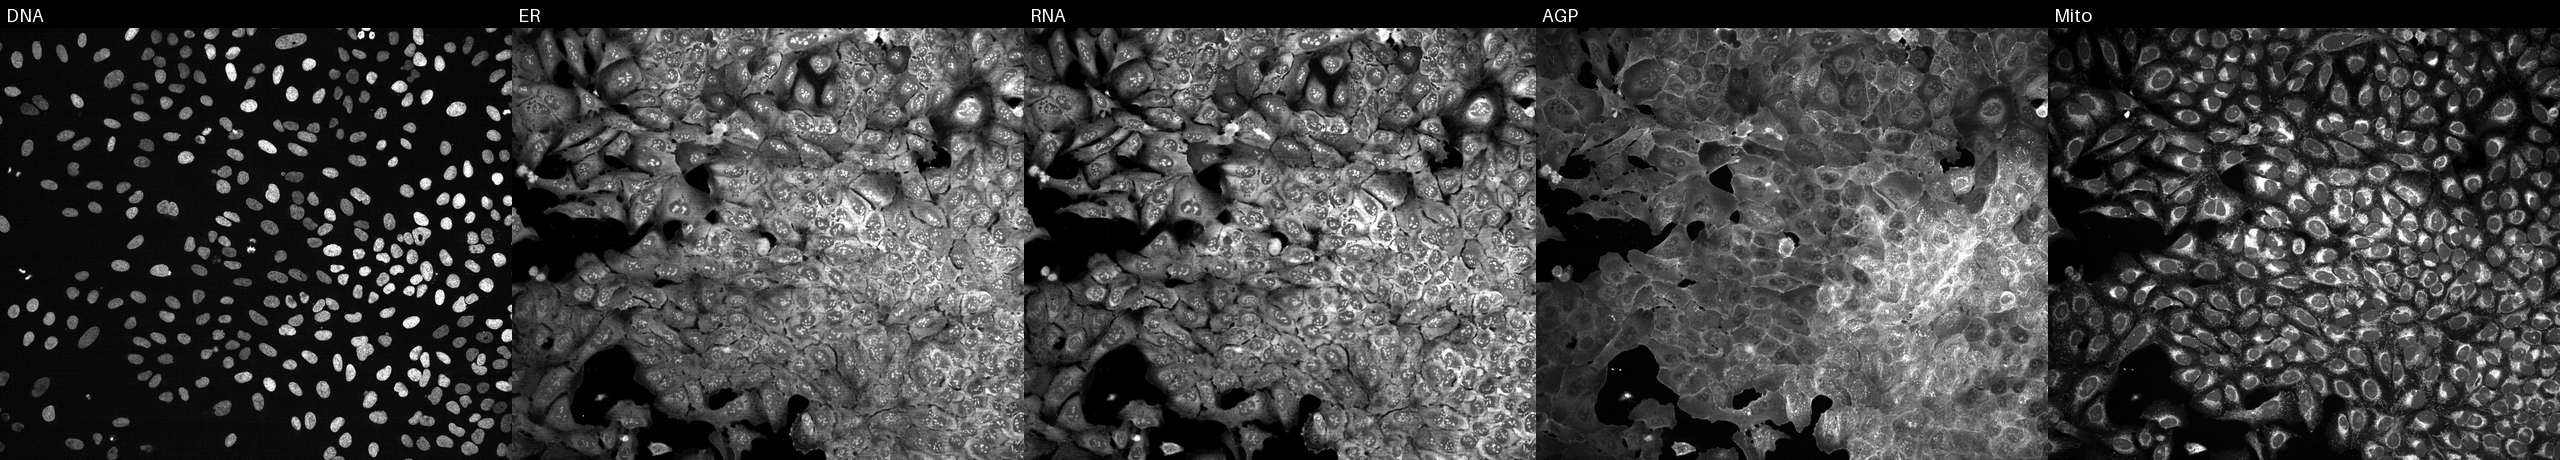
Channels (left→right): Hoechst 33342, concanavalin A, SYTO 14, phalloidin and WGA, MitoTracker. U2OS osteosarcoma cells with GGT6 knocked out by CRISPR. Cell Painting assay, JUMP-CP dataset.